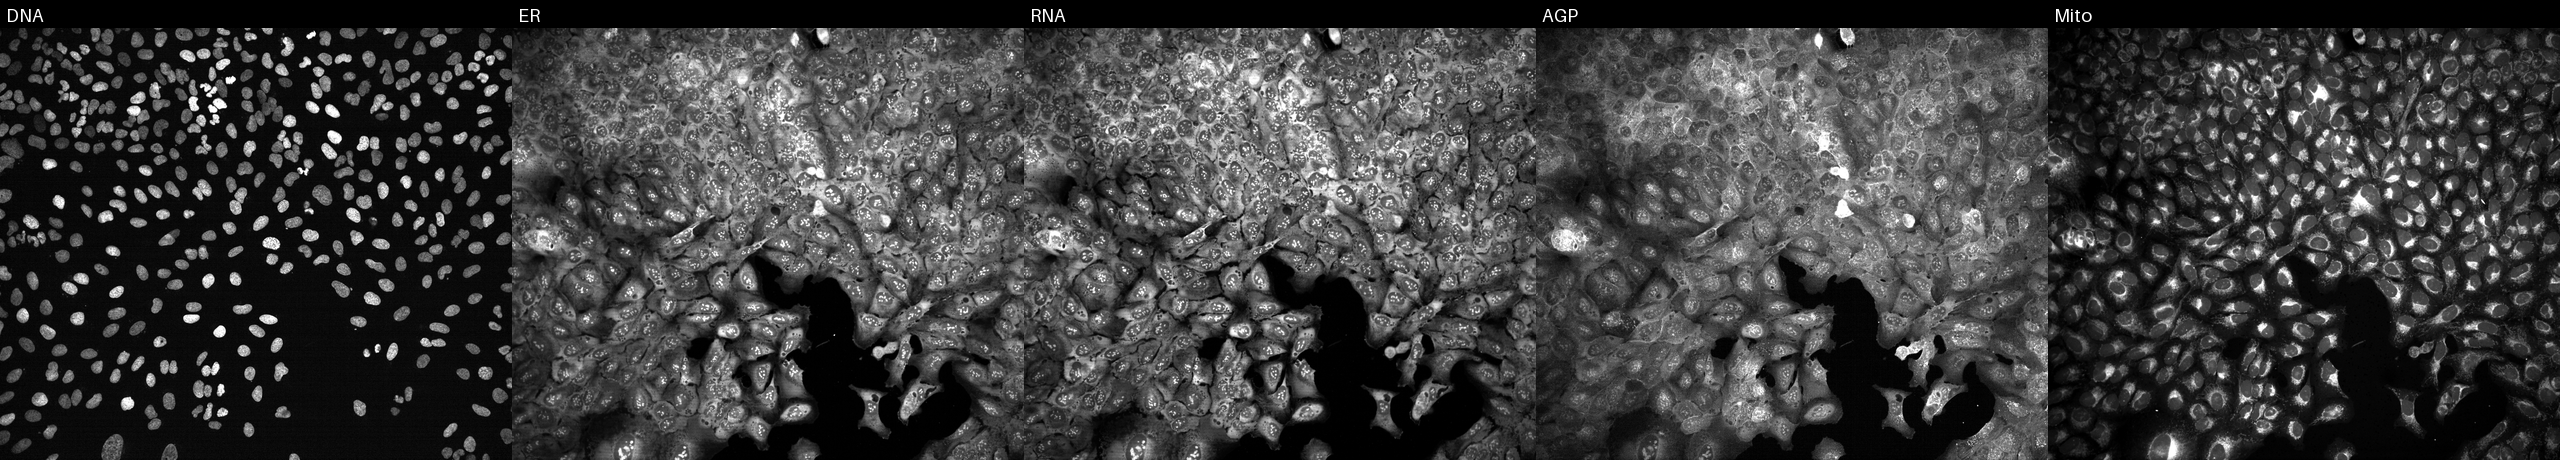
From left to right: DNA, ER, RNA, AGP, and Mito. U2OS osteosarcoma cells CRISPR-edited to disrupt FGF6. Cell Painting assay, JUMP-CP dataset. Source 13, plate CP-CC9-R4-04, well L17.